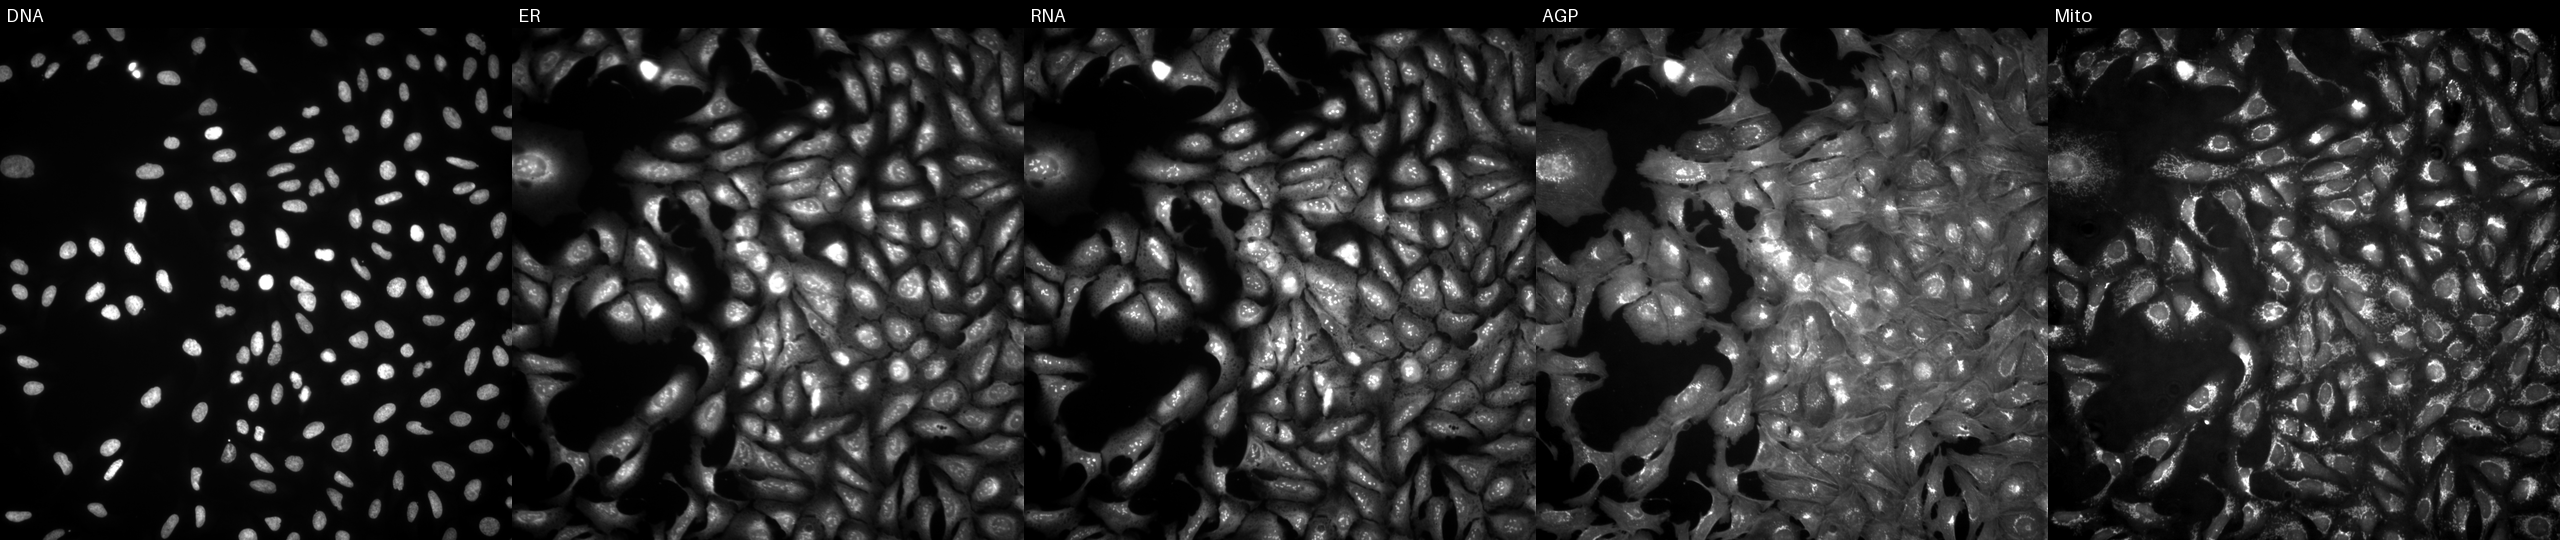
This image strip shows the five Cell Painting channels for a single field of U2OS cells overexpressing RPL23A via ORF transduction (JUMP id JCP2022_909822). Panels show, left to right, Hoechst 33342, concanavalin A, SYTO 14, phalloidin and WGA, MitoTracker. Source 4, plate BR00123509, well D07.